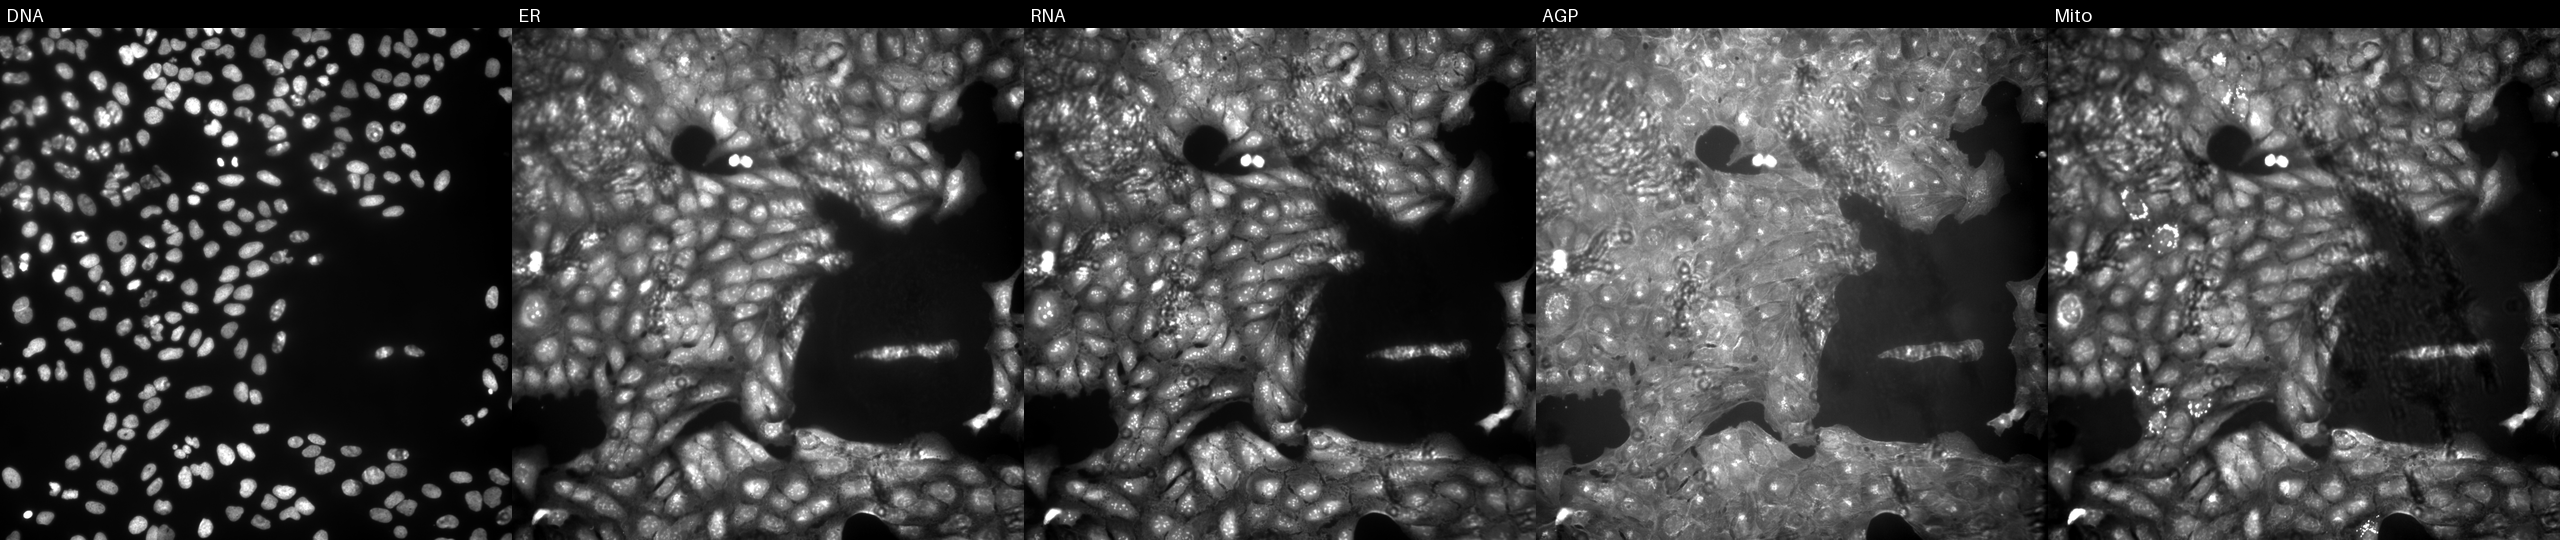
JUMP Cell Painting — COMPOUND plate. U2OS cells perturbed with a small-molecule compound. Panels show, left to right, DNA (nuclei); ER (endoplasmic reticulum); RNA (nucleoli and cytoplasmic RNA); AGP (actin cytoskeleton, Golgi, and plasma membrane); Mito (mitochondria). Source 9, plate GR00003381, well A38.